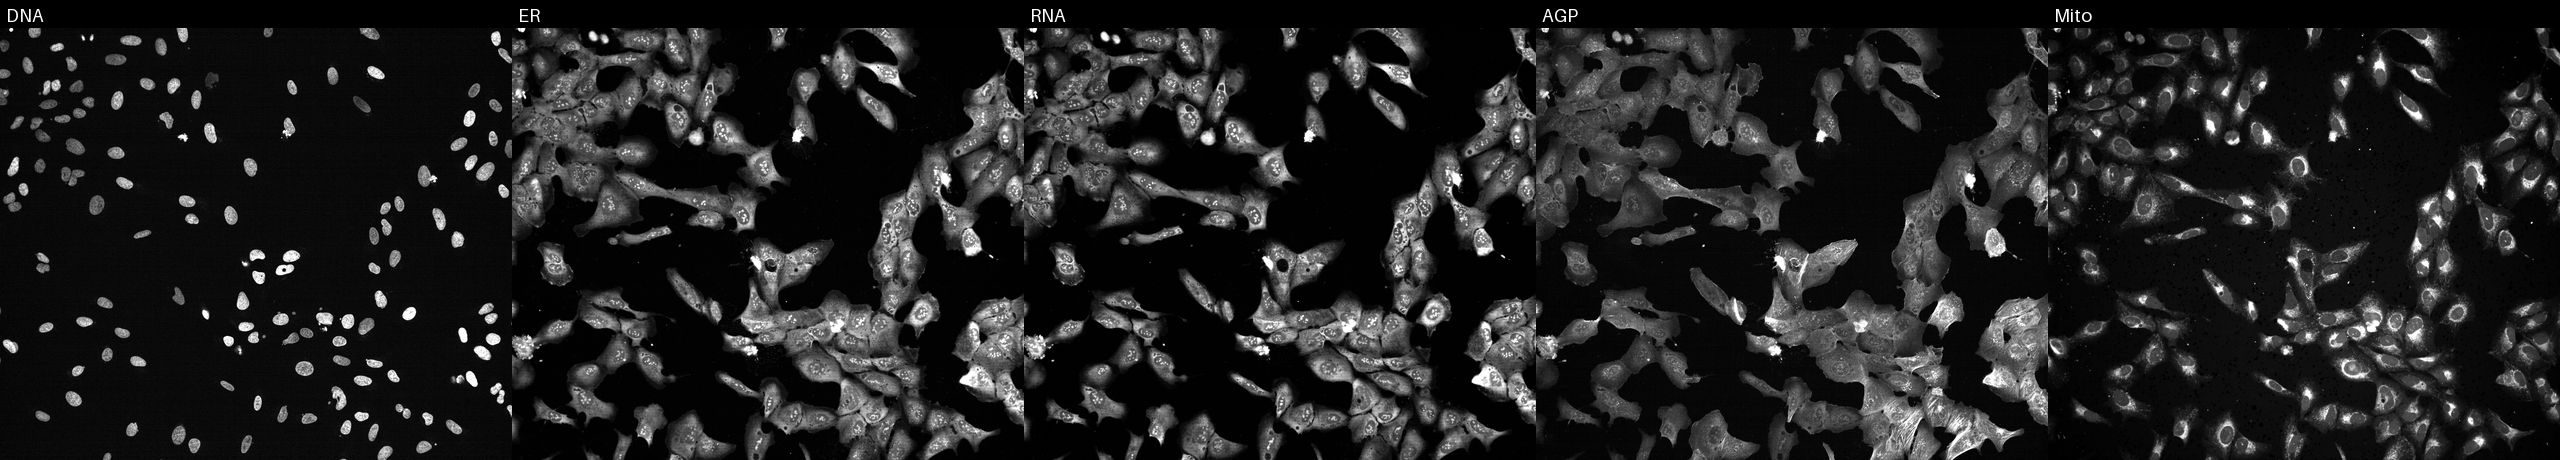
Five-channel Cell Painting image of U2OS cells following CRISPR knockout of POLR2G. Channels (left→right): DNA (nuclei); ER (endoplasmic reticulum); RNA (nucleoli and cytoplasmic RNA); AGP (actin cytoskeleton, Golgi, and plasma membrane); Mito (mitochondria).